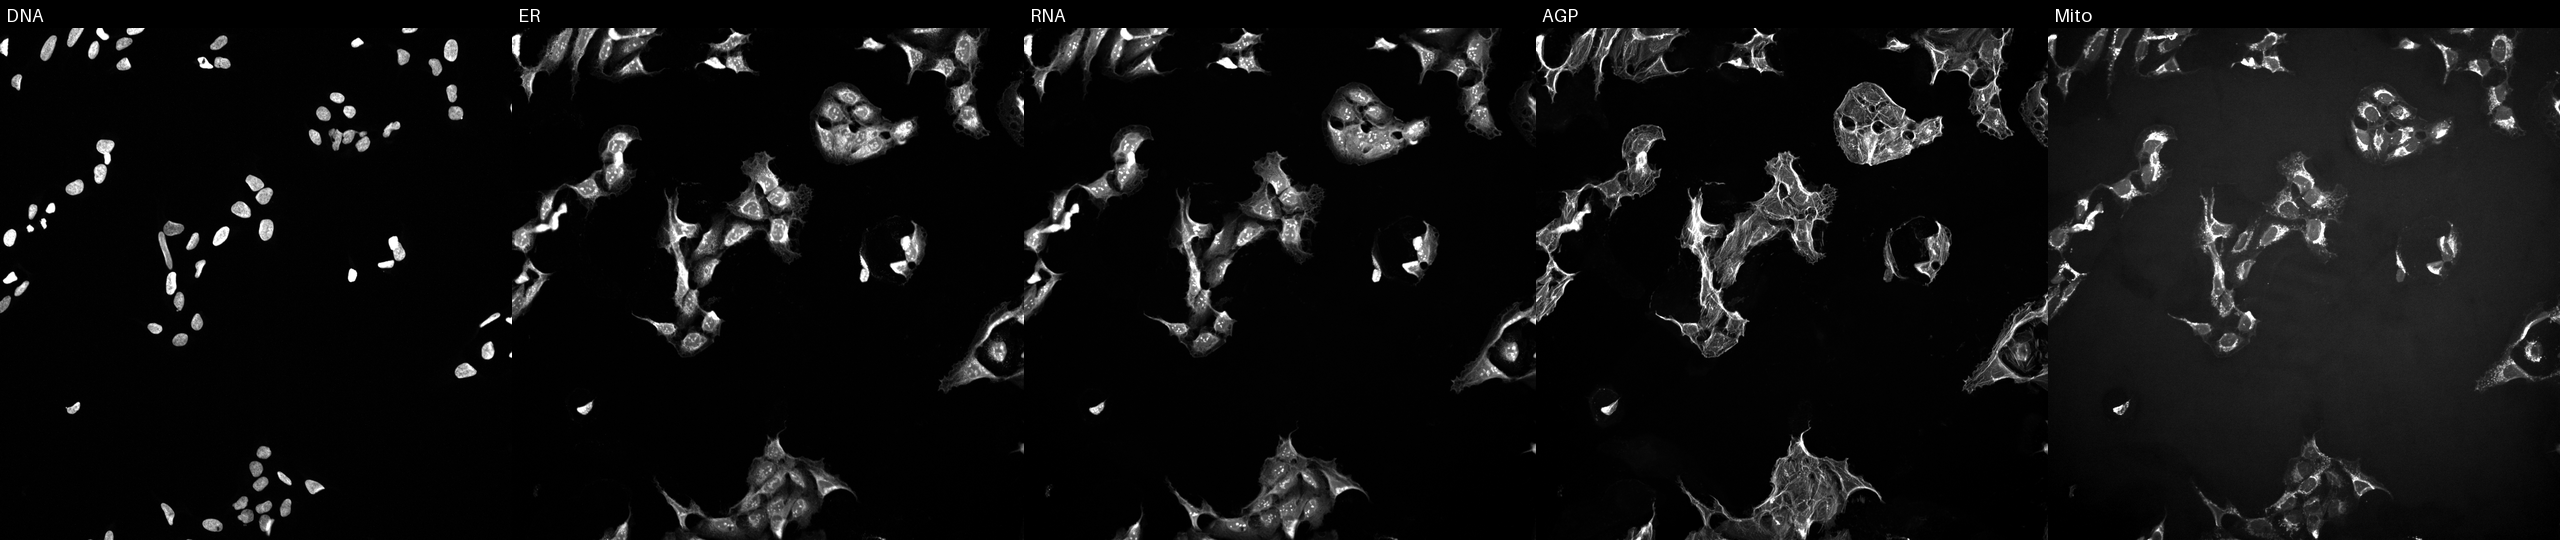
JUMP Cell Painting — TARGET2 plate. U2OS cells exposed to a small-molecule compound. From left to right: DNA (nuclei); ER (endoplasmic reticulum); RNA (nucleoli and cytoplasmic RNA); AGP (actin cytoskeleton, Golgi, and plasma membrane); Mito (mitochondria).